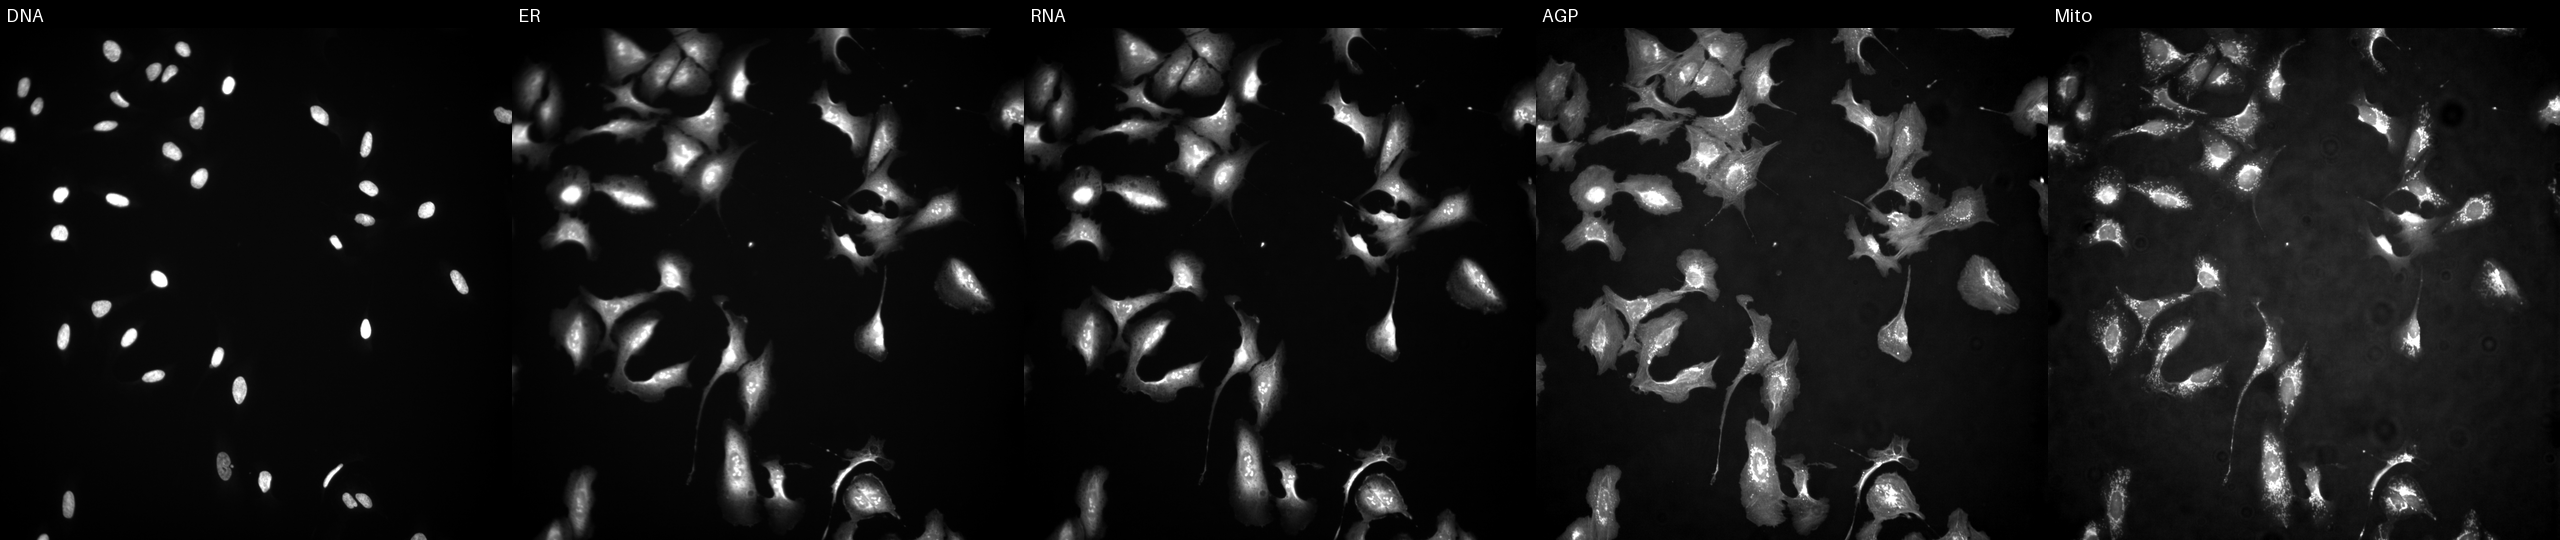
This image strip shows the five Cell Painting channels for a single field of U2OS cells overexpressing PWP1 via ORF transduction. Panels show, left to right, Hoechst 33342, concanavalin A, SYTO 14, phalloidin and WGA, MitoTracker. Source 4, plate BR00117035, well E24.